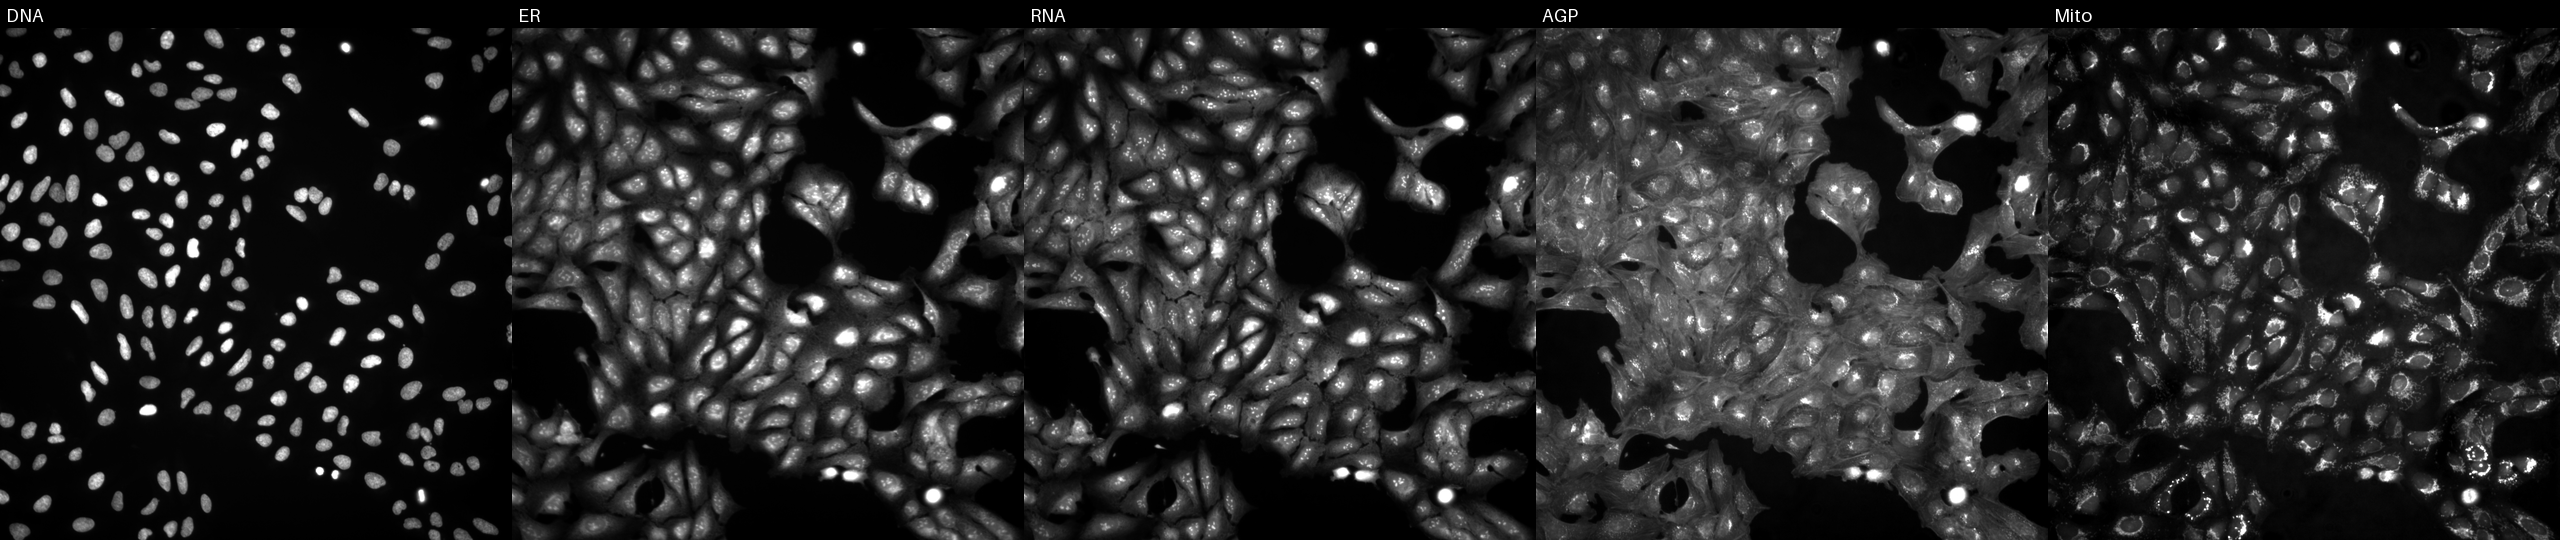
JUMP Cell Painting — ORF plate. U2OS cells in an empty control well (no perturbation) (JUMP id JCP2022_999999). From left to right: Hoechst 33342, concanavalin A, SYTO 14, phalloidin and WGA, MitoTracker.